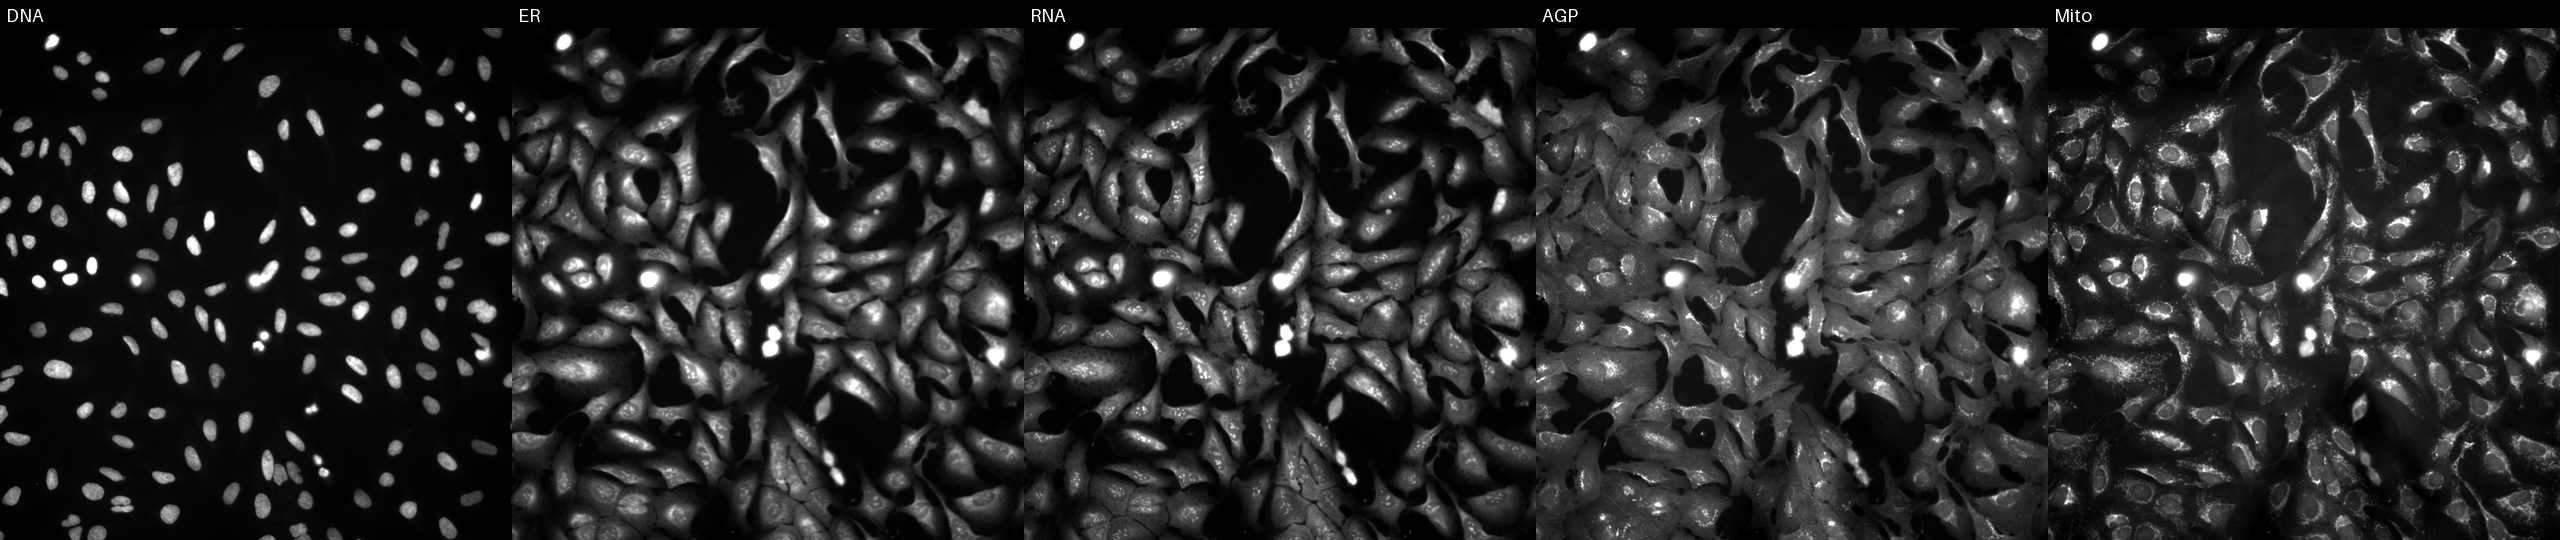
U2OS cells, Cell Painting assay, with DENND2B overexpressed (ORF). From left to right: Hoechst 33342, concanavalin A, SYTO 14, phalloidin and WGA, MitoTracker. Each panel is percentile-stretched 16-bit fluorescence.